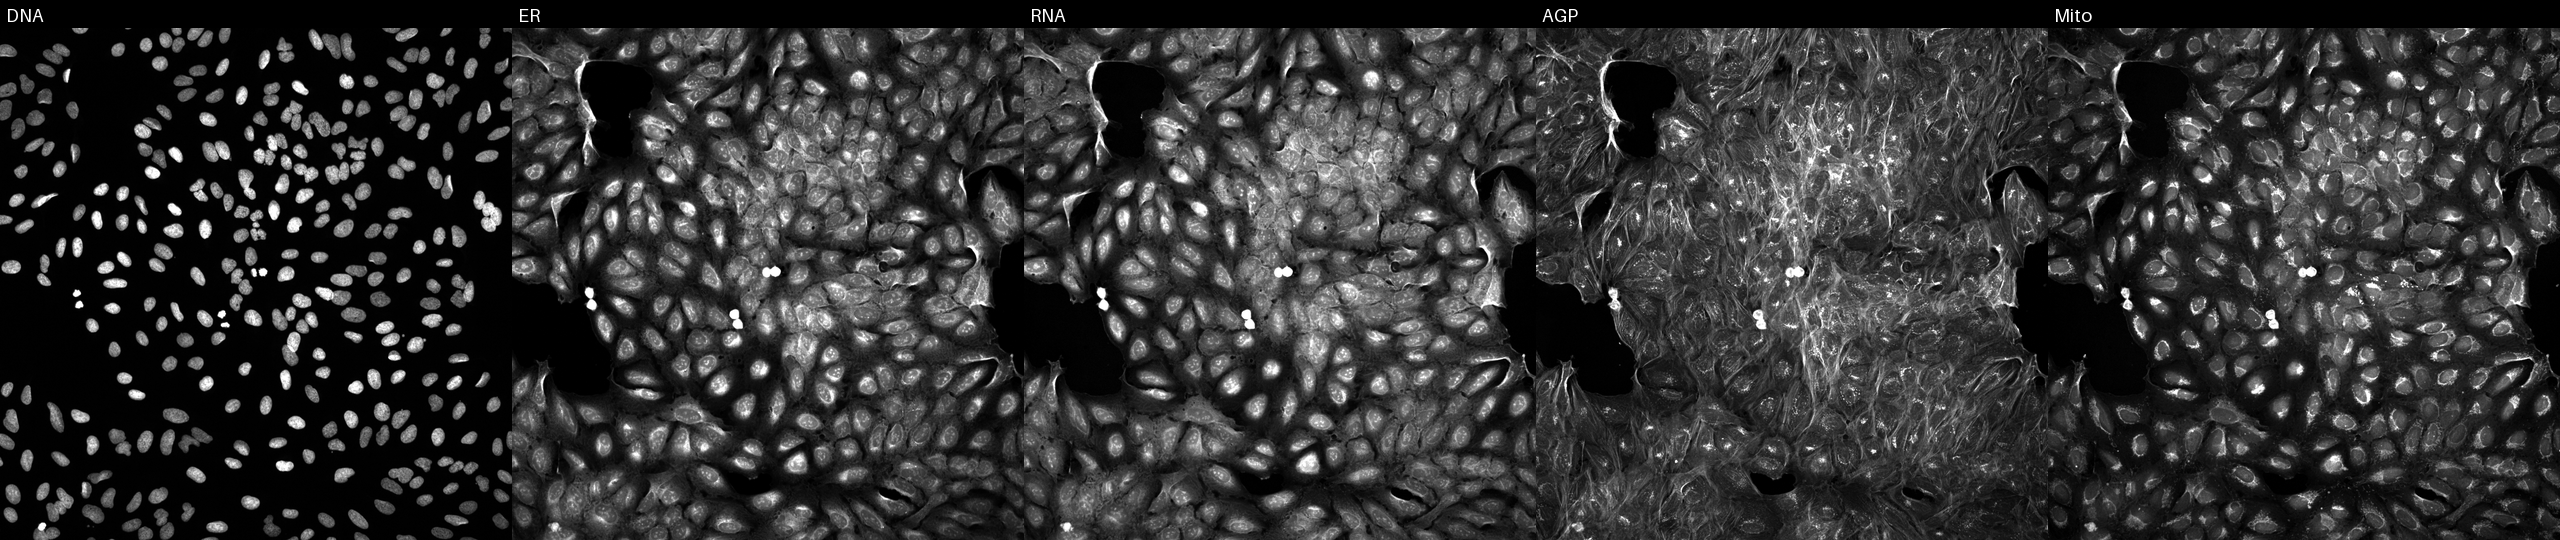
From left to right: DNA, ER, RNA, AGP, and Mito. U2OS osteosarcoma cells perturbed with a small-molecule compound (InChIKey KAQKFAOMNZTLHT-UHFFFAOYSA-N). Cell Painting assay, JUMP-CP dataset.